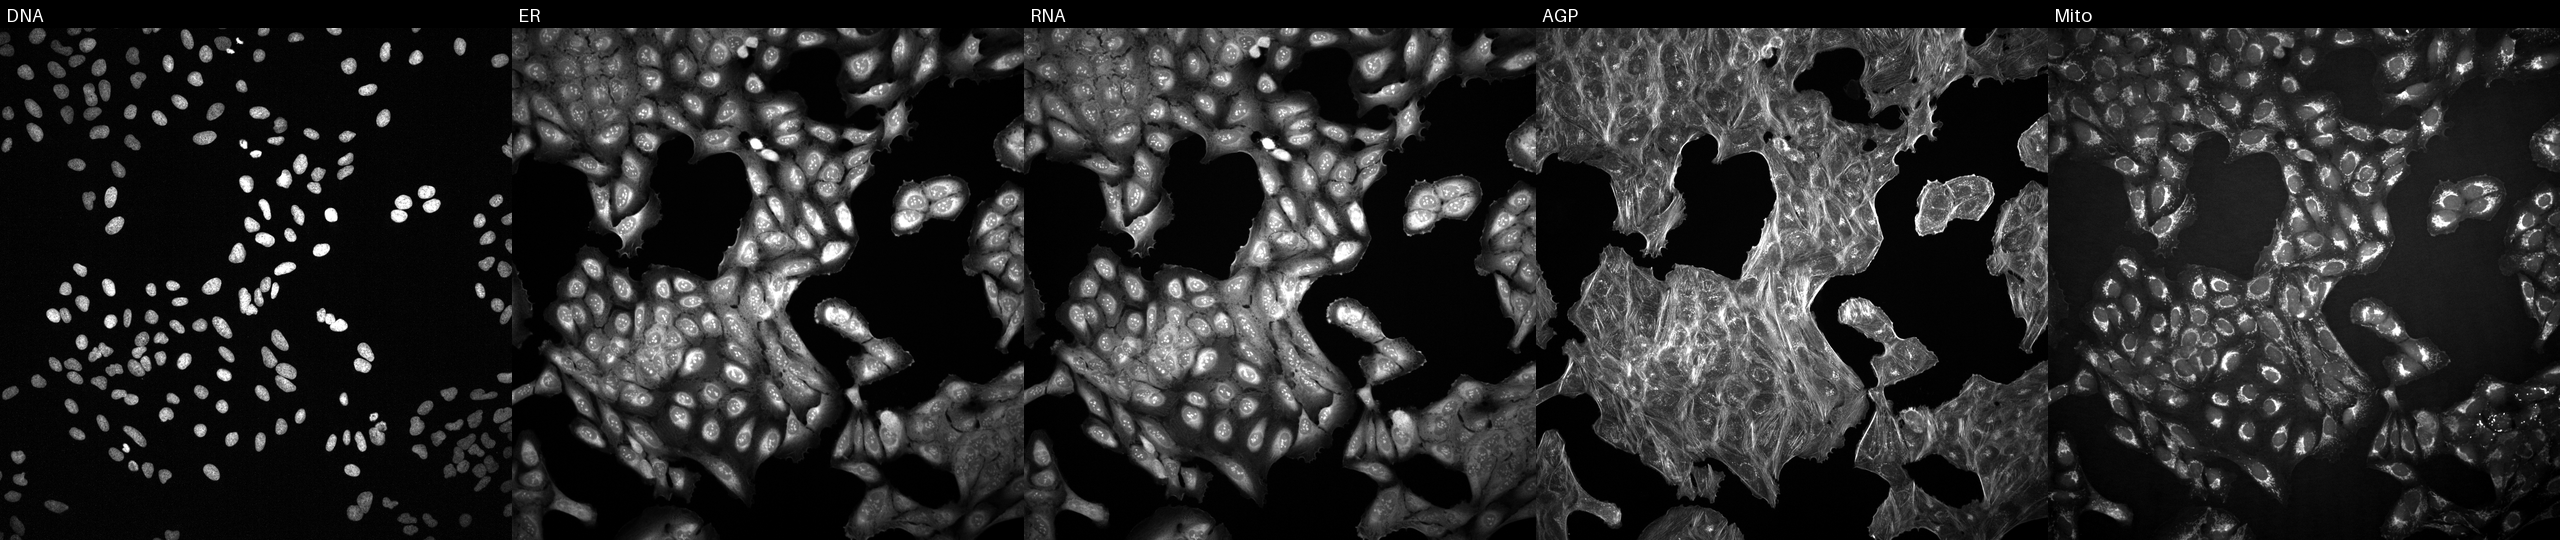
High-content fluorescence microscopy (Cell Painting). Cell line: U2OS. Perturbation: with an unidentified perturbation (not annotated in JUMP metadata). From left to right: DNA, ER, RNA, AGP, and Mito.